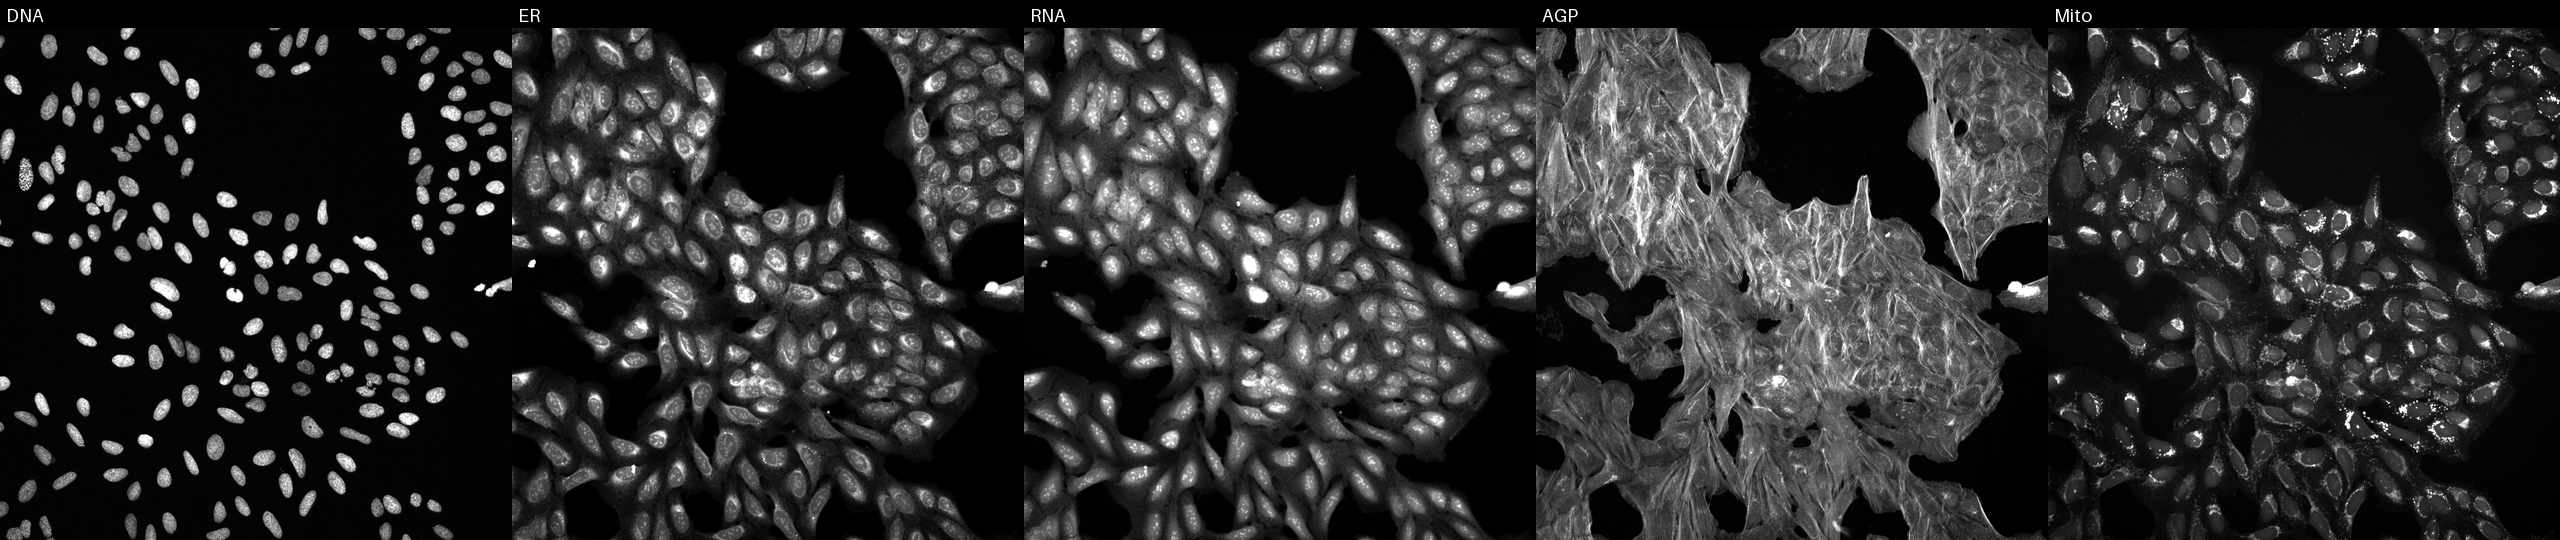
This image strip shows the five Cell Painting channels for a single field of U2OS cells perturbed with a small-molecule compound (InChIKey DXWQNNYNCZGDSJ-UHFFFAOYSA-N) [SMILES: Cc1cc(C(=O)Nc2ccccc2)c2c(-c3ccccc3F)noc2n1] (JUMP id JCP2022_018874). From left to right: DNA (nuclei); ER (endoplasmic reticulum); RNA (nucleoli and cytoplasmic RNA); AGP (actin cytoskeleton, Golgi, and plasma membrane); Mito (mitochondria).